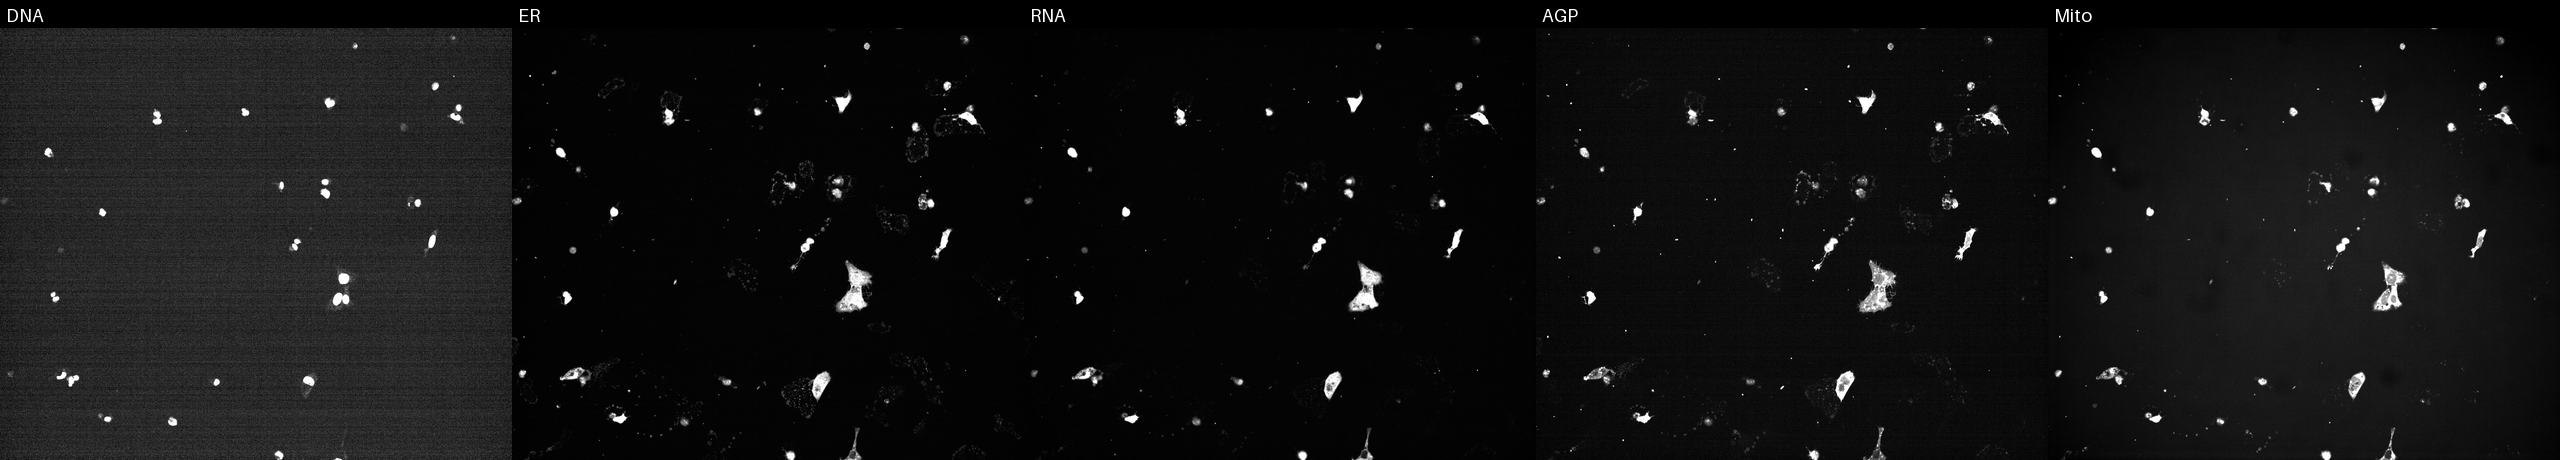
This image strip shows the five Cell Painting channels for a single field of U2OS cells perturbed with a small-molecule compound (InChIKey PHXJVRSECIGDHY-UHFFFAOYSA-N) (JUMP id JCP2022_068713). The five panels, left to right, show Hoechst 33342, concanavalin A, SYTO 14, phalloidin and WGA, MitoTracker. Source 7, plate CP3-SC1-25, well J08.